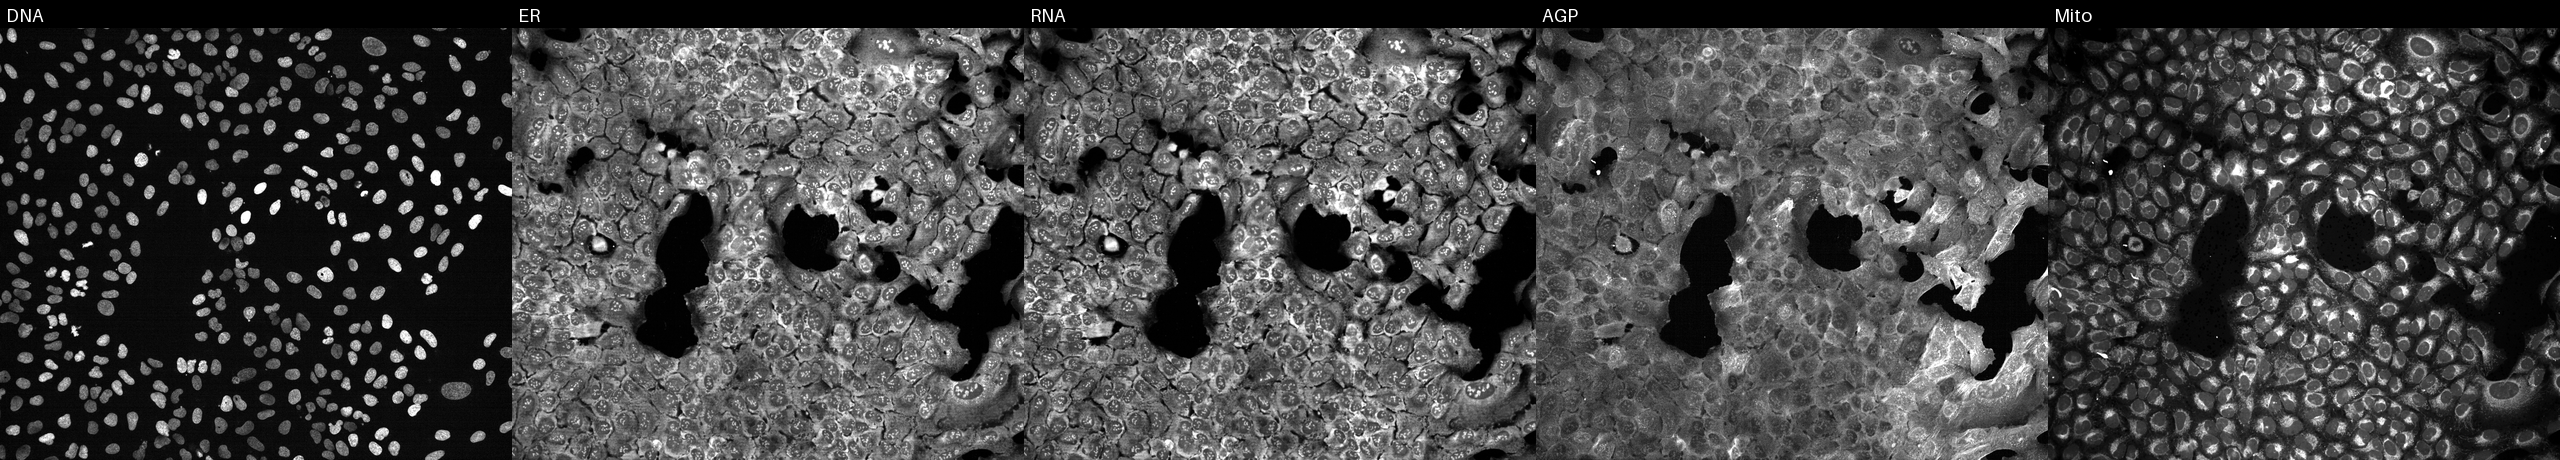
Five-channel Cell Painting image of U2OS cells with ADCY5 knocked out by CRISPR (JUMP id JCP2022_800219). Panels show, left to right, DNA (nuclei); ER (endoplasmic reticulum); RNA (nucleoli and cytoplasmic RNA); AGP (actin cytoskeleton, Golgi, and plasma membrane); Mito (mitochondria). Source 13, plate CP-CC9-R2-01, well G11.